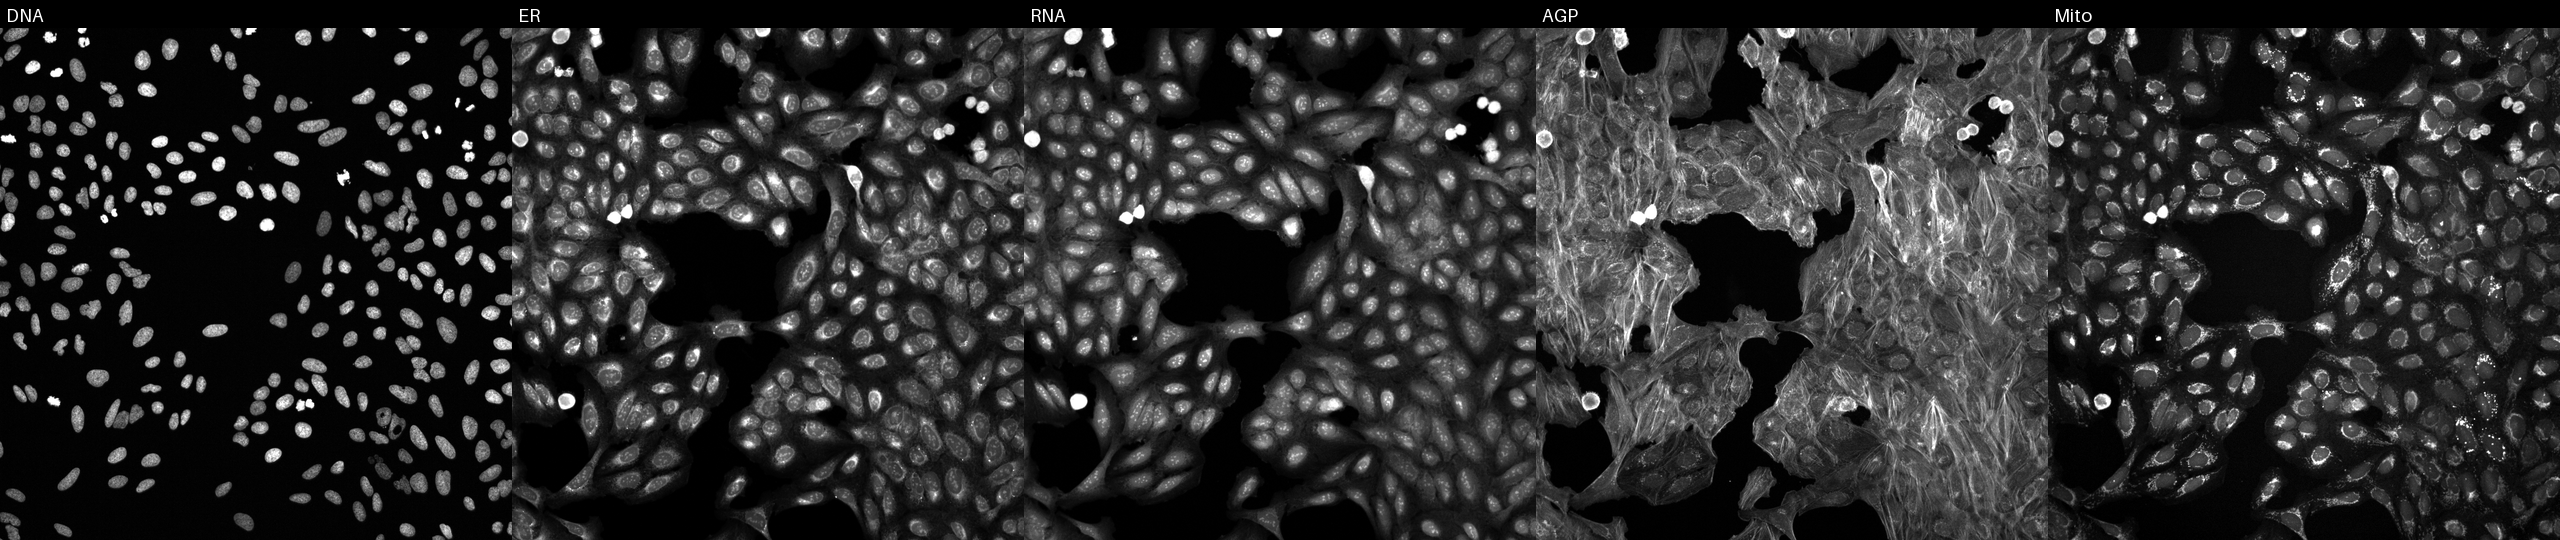
U2OS cells, Cell Painting assay, exposed to DMSO alone as a negative control. From left to right: DNA (nuclei); ER (endoplasmic reticulum); RNA (nucleoli and cytoplasmic RNA); AGP (actin cytoskeleton, Golgi, and plasma membrane); Mito (mitochondria). Each panel is percentile-stretched 16-bit fluorescence.